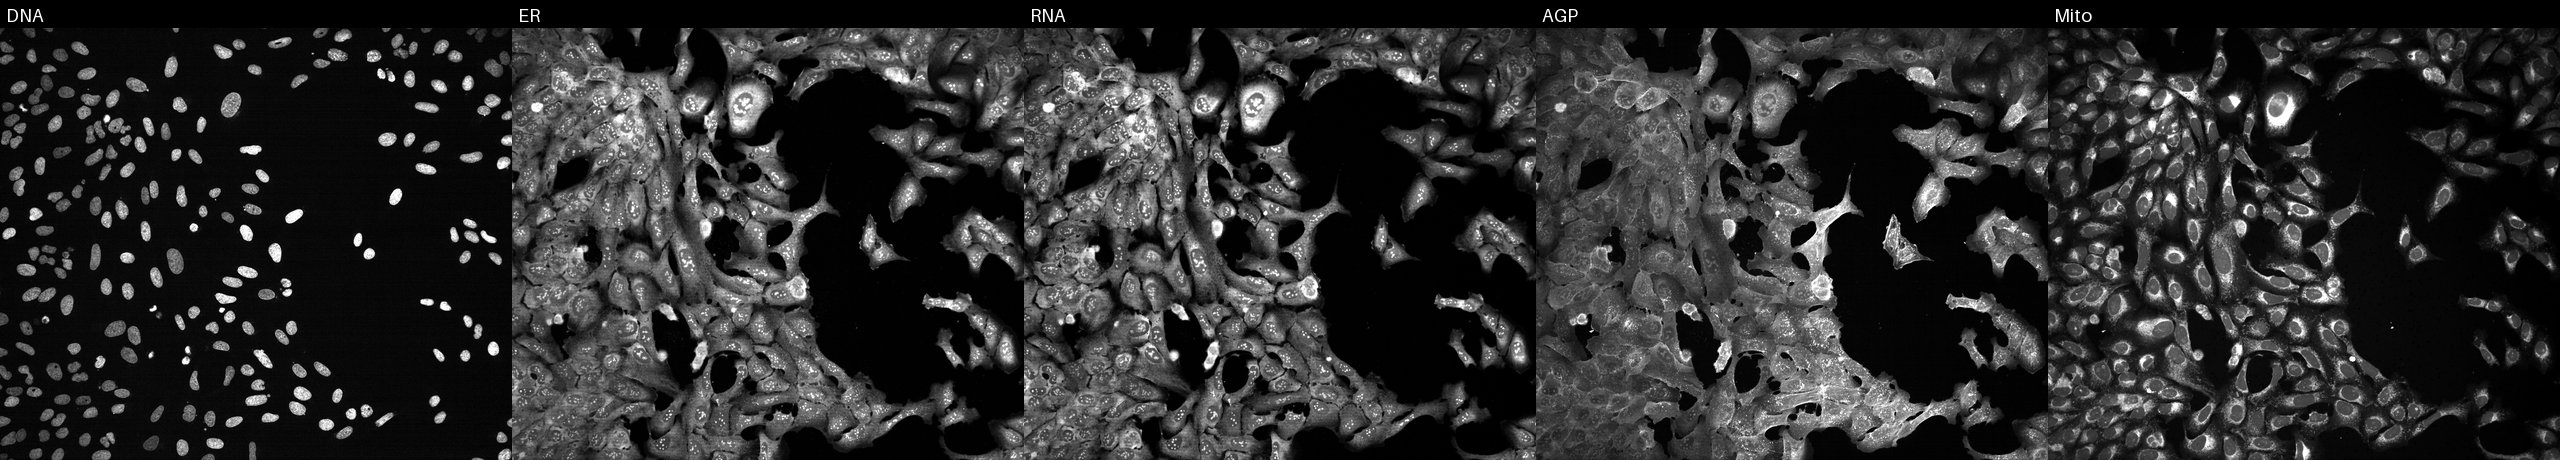
Five-channel Cell Painting image of U2OS cells CRISPR-edited to disrupt TRABD2A. Panels show, left to right, DNA (nuclei); ER (endoplasmic reticulum); RNA (nucleoli and cytoplasmic RNA); AGP (actin cytoskeleton, Golgi, and plasma membrane); Mito (mitochondria). Source 13, plate CP-CC9-R6-19, well G05.